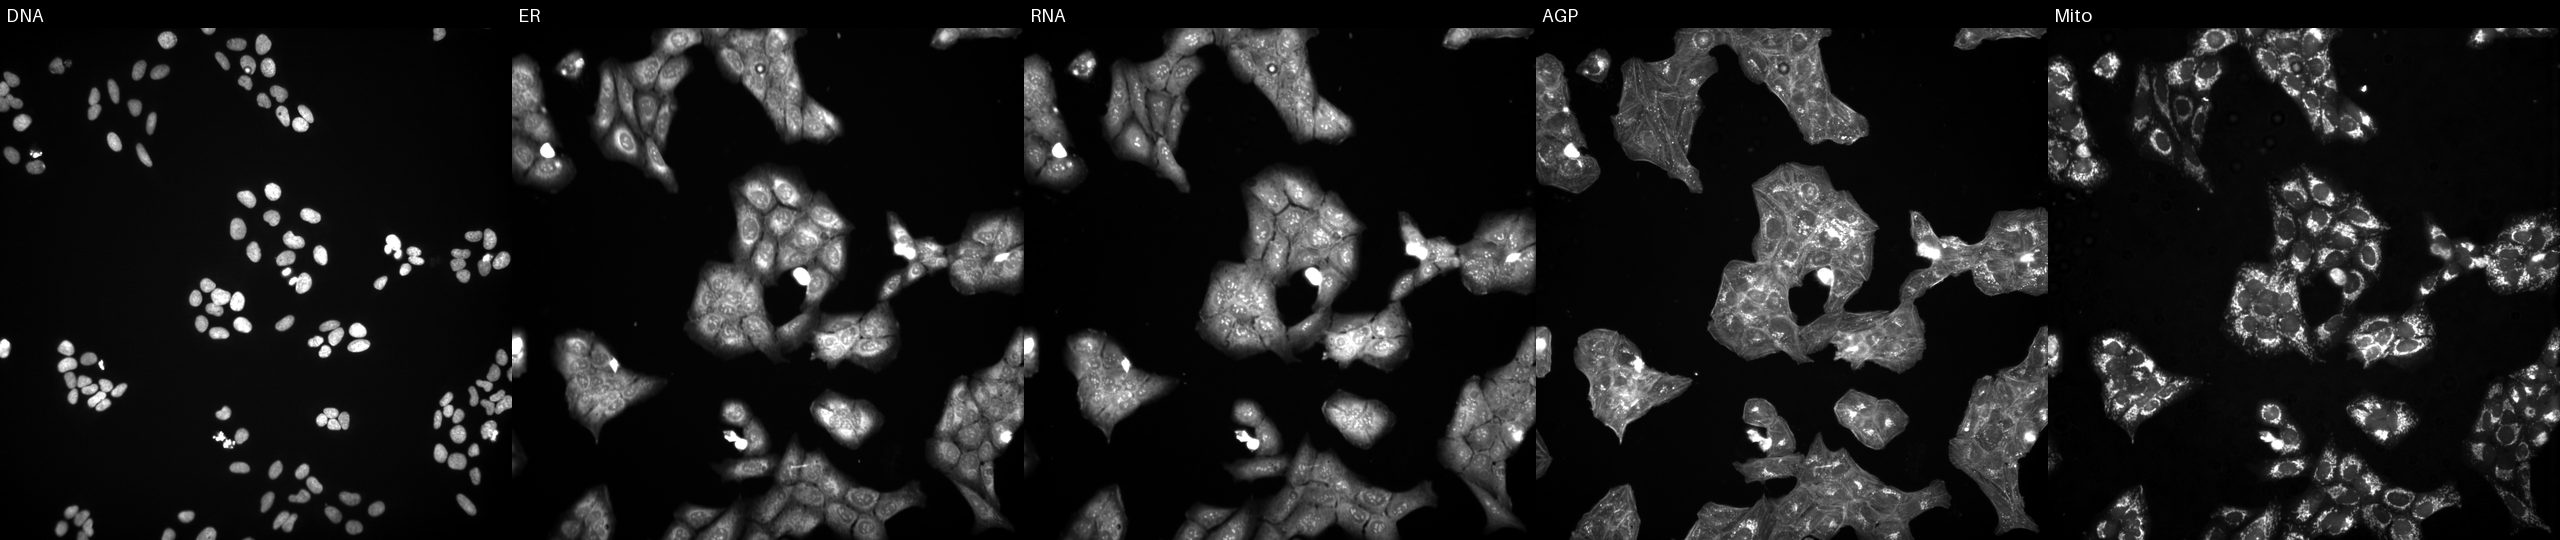
Five-channel Cell Painting image of U2OS cells perturbed with a small-molecule compound (InChIKey XXJWYDDUDKYVKI-UHFFFAOYSA-N). The five panels, left to right, show DNA, ER, RNA, AGP, and Mito. Source 3, plate JCPQC051, well M20.